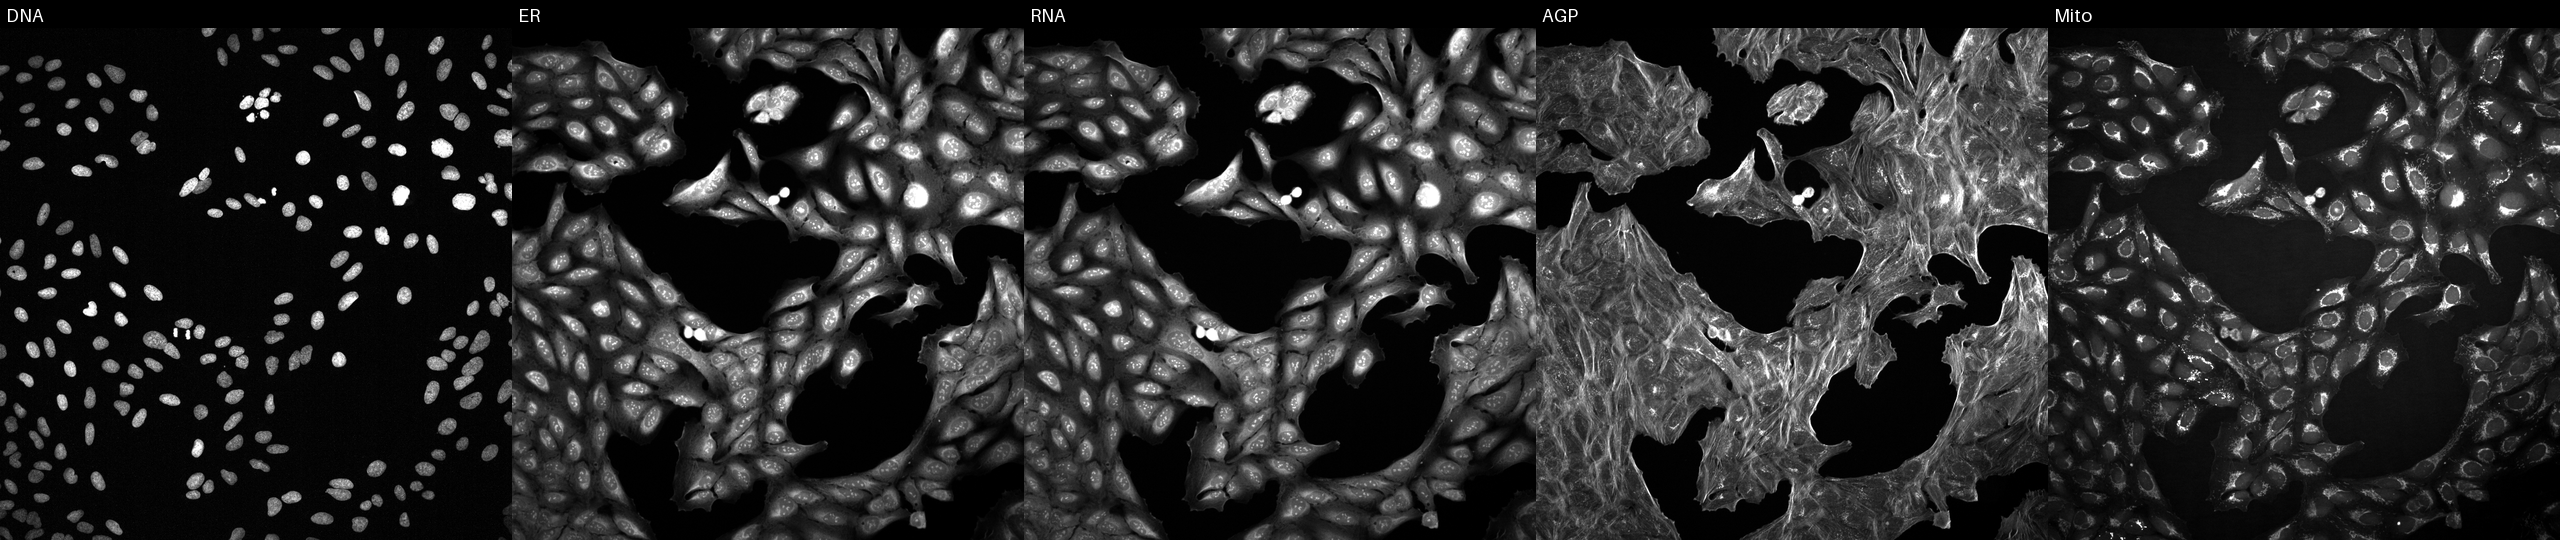
JUMP Cell Painting — COMPOUND plate. U2OS cells perturbed with a small-molecule compound (InChIKey BDKCMJJUFWBIRG-UHFFFAOYSA-N). From left to right: DNA (nuclei); ER (endoplasmic reticulum); RNA (nucleoli and cytoplasmic RNA); AGP (actin cytoskeleton, Golgi, and plasma membrane); Mito (mitochondria). Source 2, plate 1053601763, well K15.